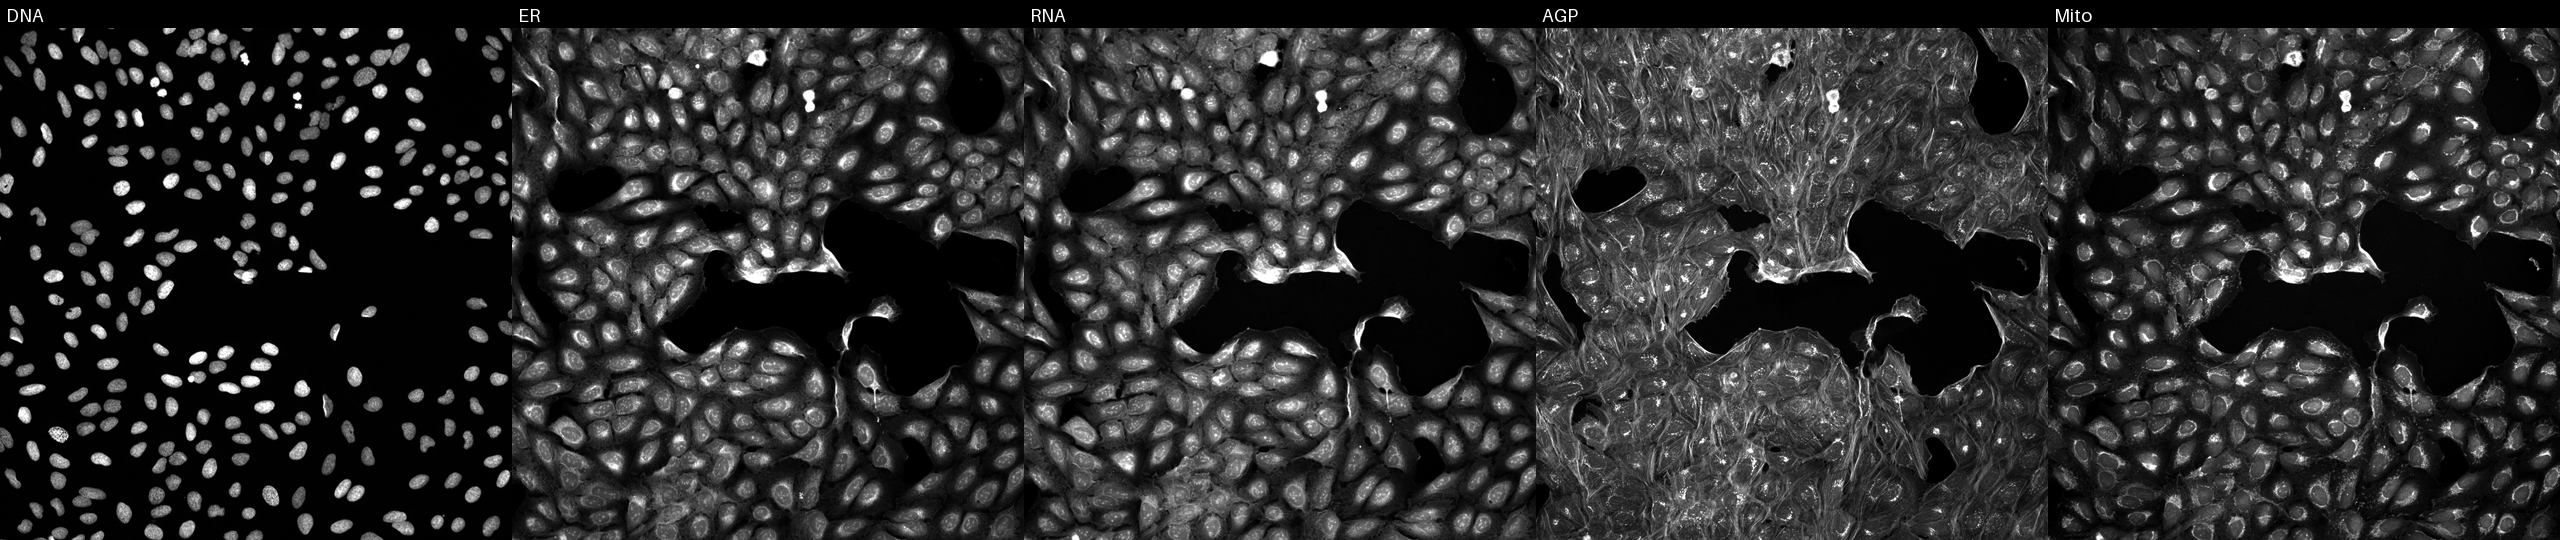
JUMP Cell Painting — TARGET2 plate. U2OS cells perturbed with a small-molecule compound [SMILES: O=C(c1ccc(Cl)cc1)N(Cc1ccccc1)C1CCCCC1] (JUMP id JCP2022_102917). From left to right: Hoechst 33342, concanavalin A, SYTO 14, phalloidin and WGA, MitoTracker. Source 5, plate ACPJUM012, well F08.